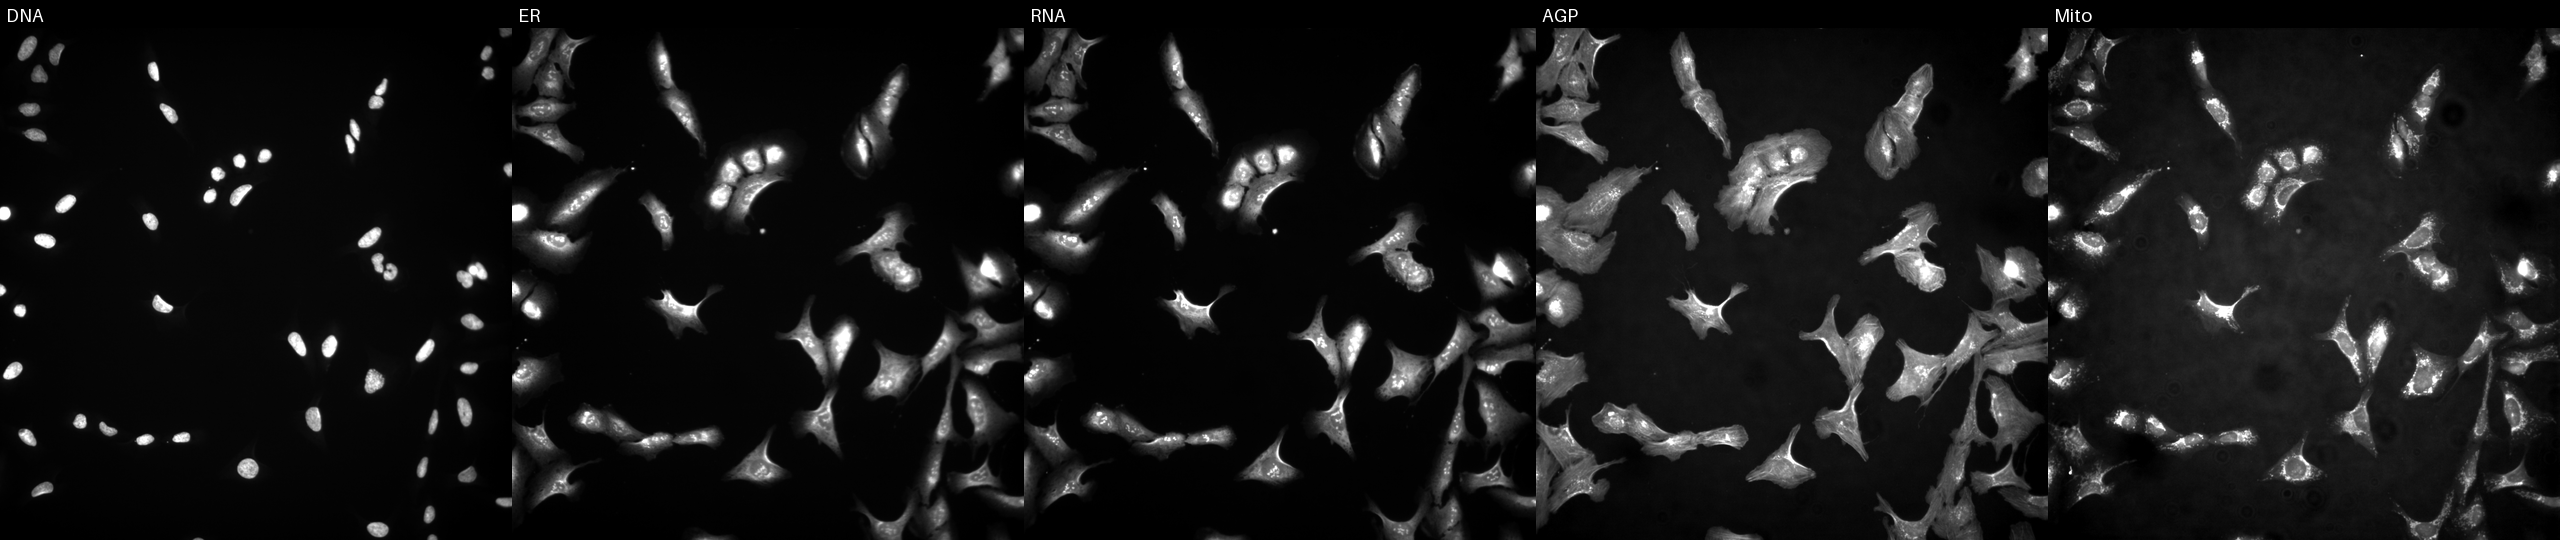
This image strip shows the five Cell Painting channels for a single field of U2OS cells transduced with an ORF construct for FSCN2. From left to right: DNA, ER, RNA, AGP, and Mito.